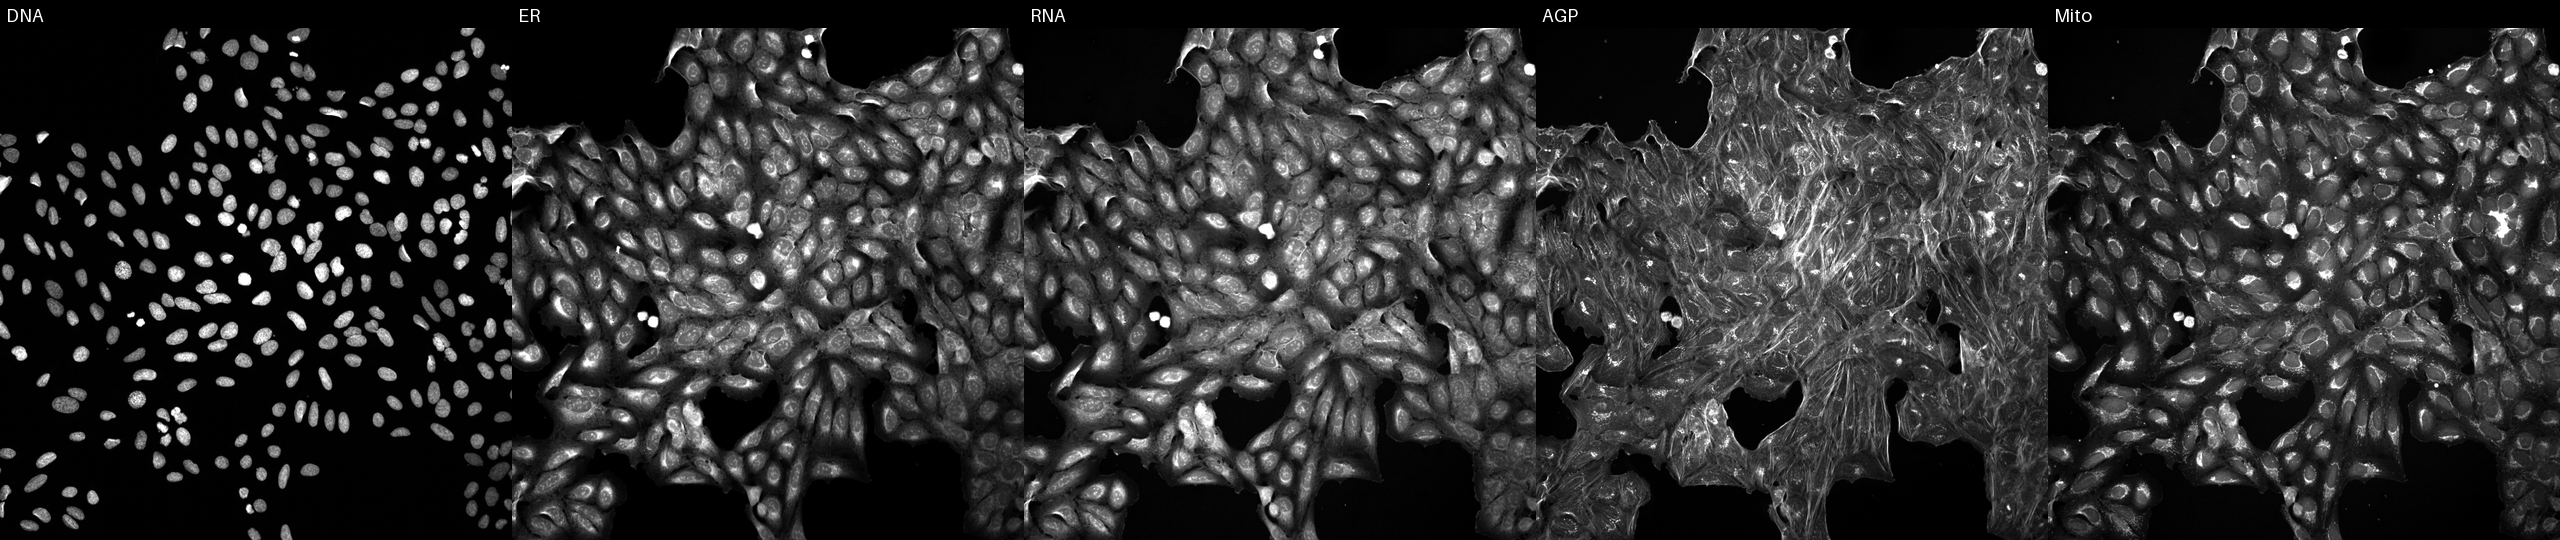
High-content fluorescence microscopy (Cell Painting). Cell line: U2OS. Perturbation: perturbed with a small-molecule compound [SMILES: ON=Cc1ccc(-c2ccc(O)c(F)c2)c(Cl)c1O]. Panels show, left to right, Hoechst 33342, concanavalin A, SYTO 14, phalloidin and WGA, MitoTracker. Source 5, plate ACPJUM051, well K19.